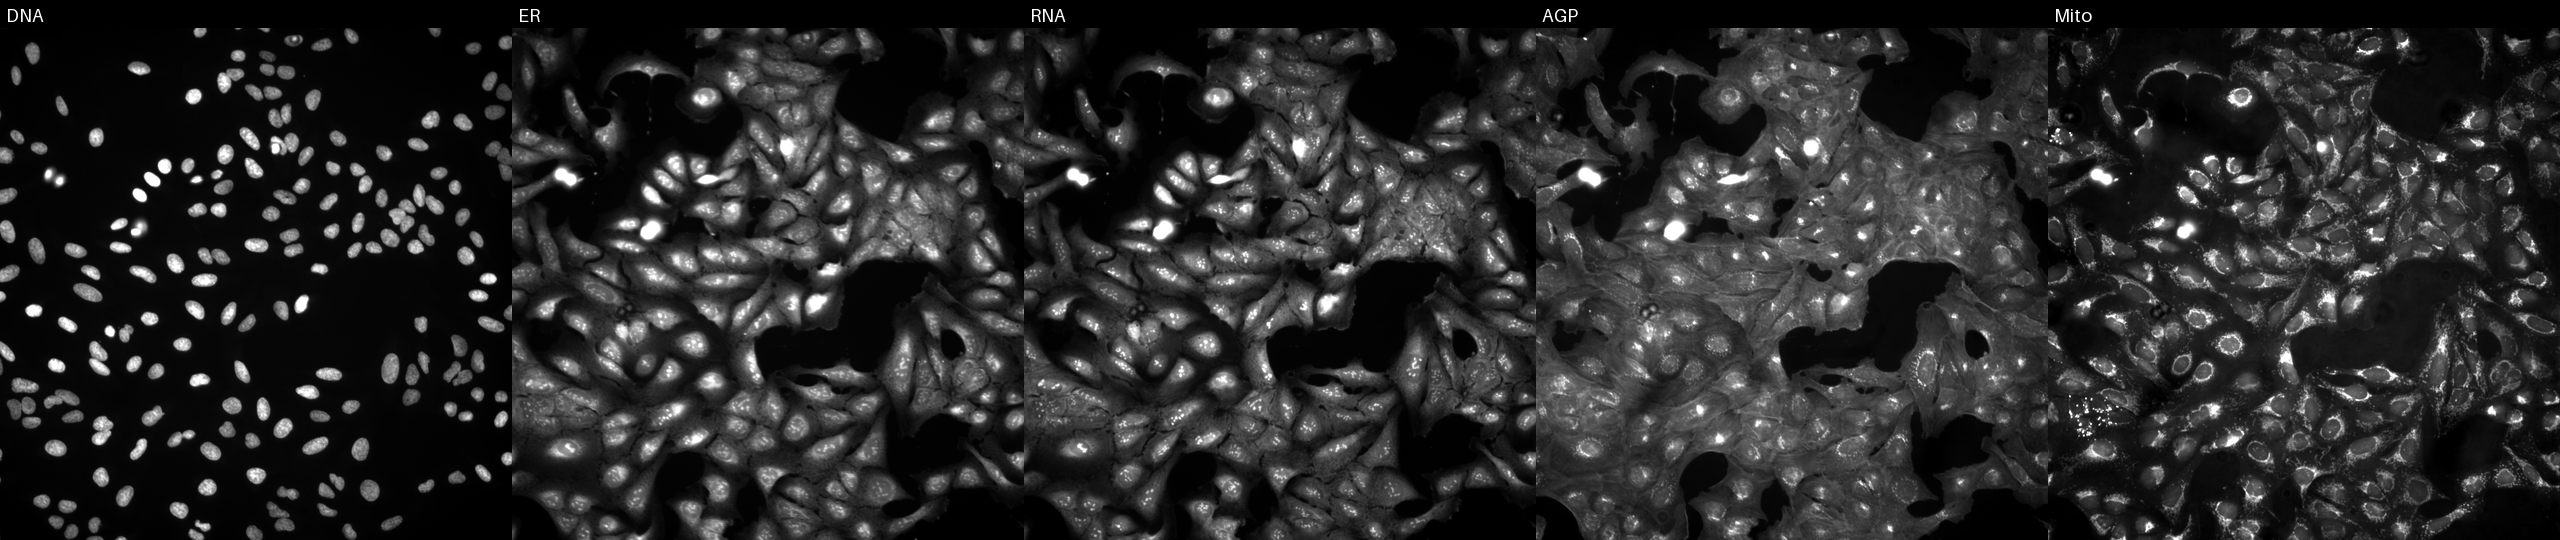
U2OS cells, Cell Painting assay, untreated (empty-well control). Panels show, left to right, Hoechst 33342, concanavalin A, SYTO 14, phalloidin and WGA, MitoTracker. Each panel is percentile-stretched 16-bit fluorescence.